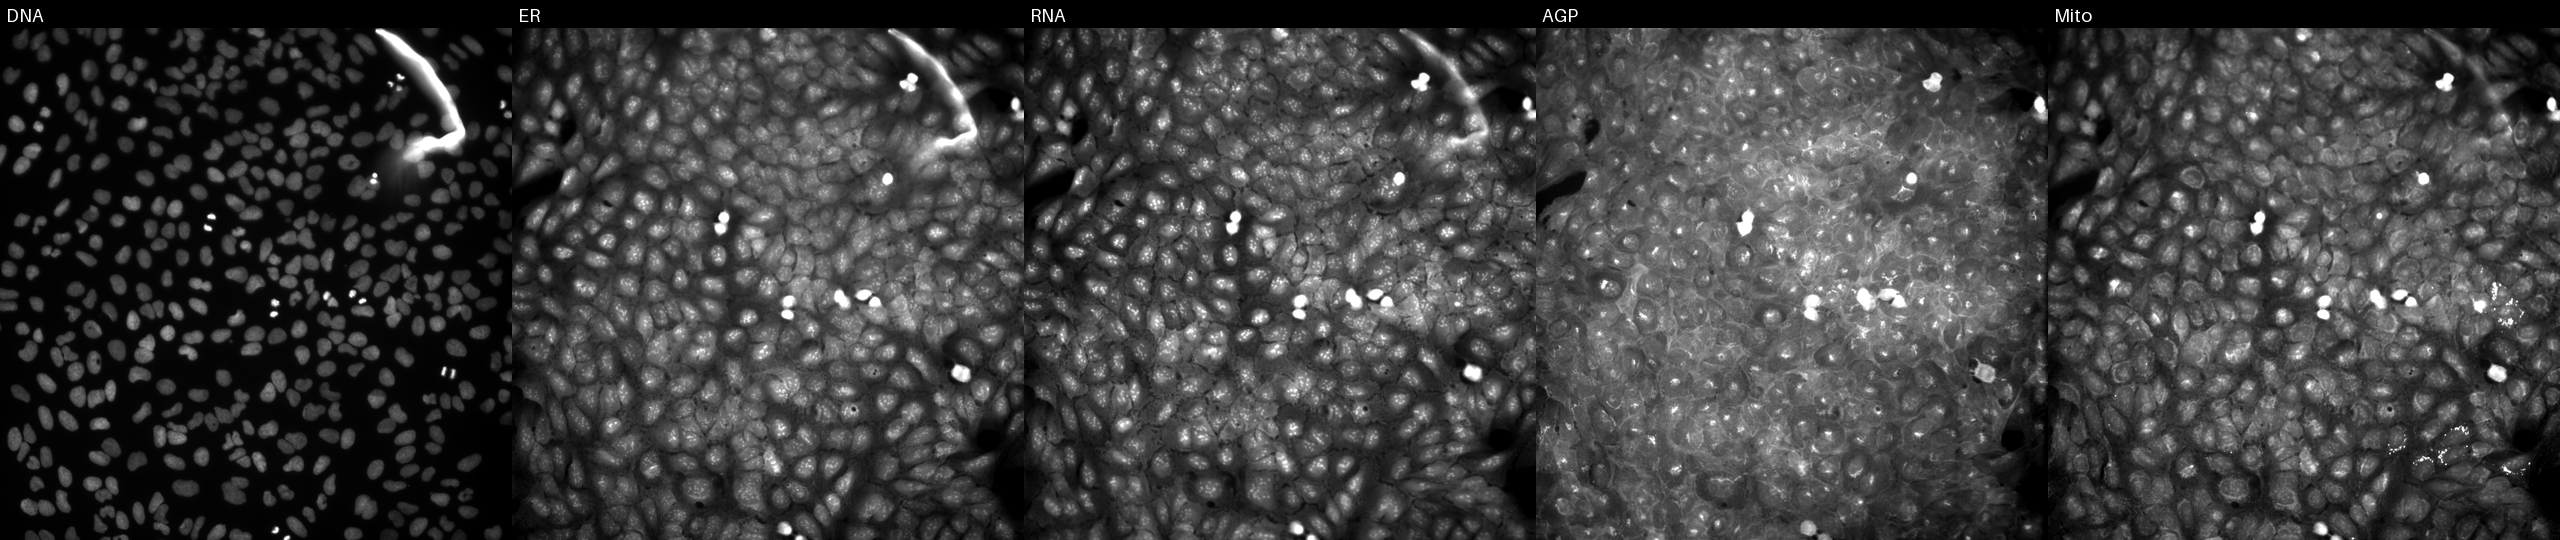
JUMP Cell Painting — COMPOUND plate. U2OS cells perturbed with a small-molecule compound (InChIKey DWCFIKGNUJGZBZ-UHFFFAOYSA-N) [SMILES: O=c1oc(-c2ccccc2[N+](=O)[O-])nc2ccccc12]. Panels show, left to right, Hoechst 33342, concanavalin A, SYTO 14, phalloidin and WGA, MitoTracker.